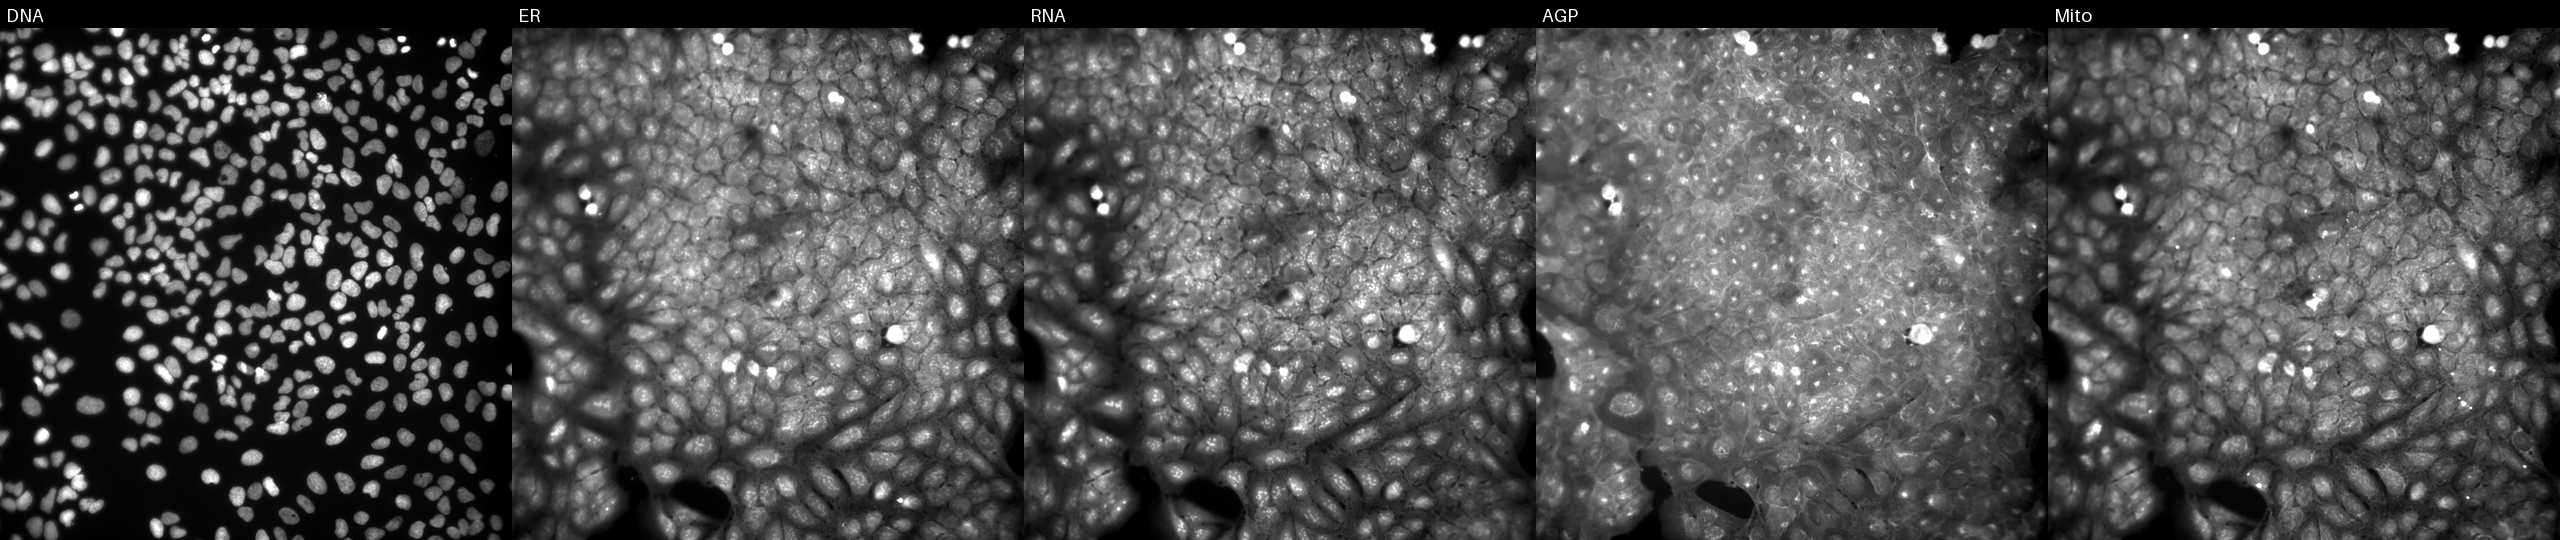
U2OS cells, Cell Painting assay, perturbed with a small-molecule compound [SMILES: C=CCn1c(=N)n(CC(O)C(C)(C)C)c2ccccc21] (JUMP id JCP2022_090627). The five panels, left to right, show DNA (nuclei); ER (endoplasmic reticulum); RNA (nucleoli and cytoplasmic RNA); AGP (actin cytoskeleton, Golgi, and plasma membrane); Mito (mitochondria). Each panel is percentile-stretched 16-bit fluorescence.